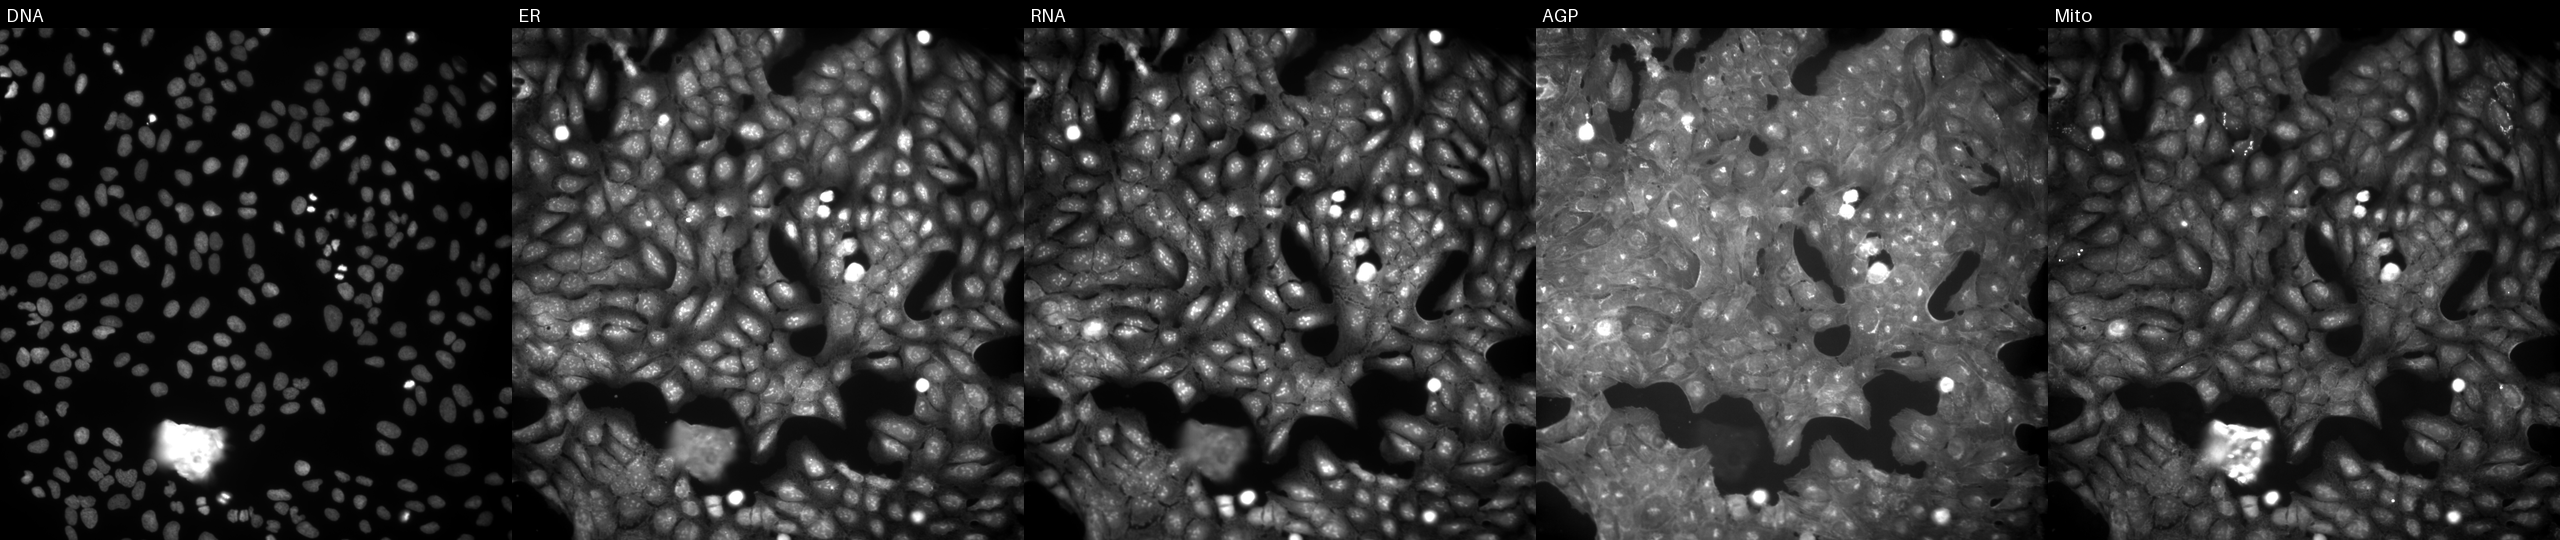
Channels (left→right): DNA, ER, RNA, AGP, and Mito. U2OS osteosarcoma cells treated with TC-S-7004 (positive-control compound) (JUMP id JCP2022_012818). Cell Painting assay, JUMP-CP dataset.